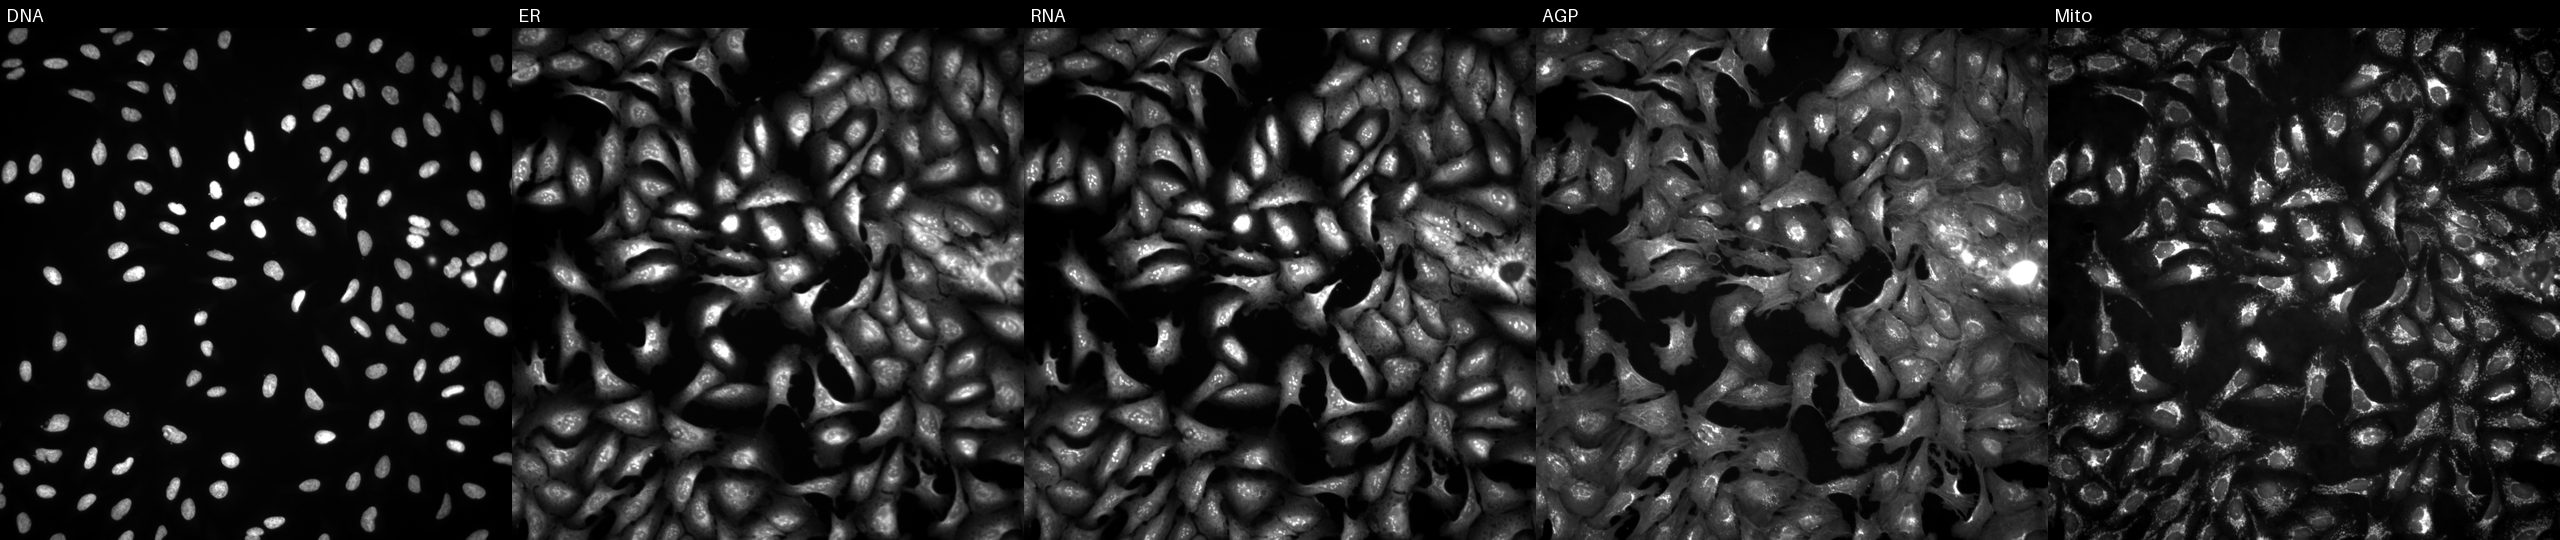
High-content fluorescence microscopy (Cell Painting). Cell line: U2OS. Perturbation: transduced with an ORF construct for TPI1. From left to right: DNA (nuclei); ER (endoplasmic reticulum); RNA (nucleoli and cytoplasmic RNA); AGP (actin cytoskeleton, Golgi, and plasma membrane); Mito (mitochondria). Source 4, plate BR00124787, well M24.